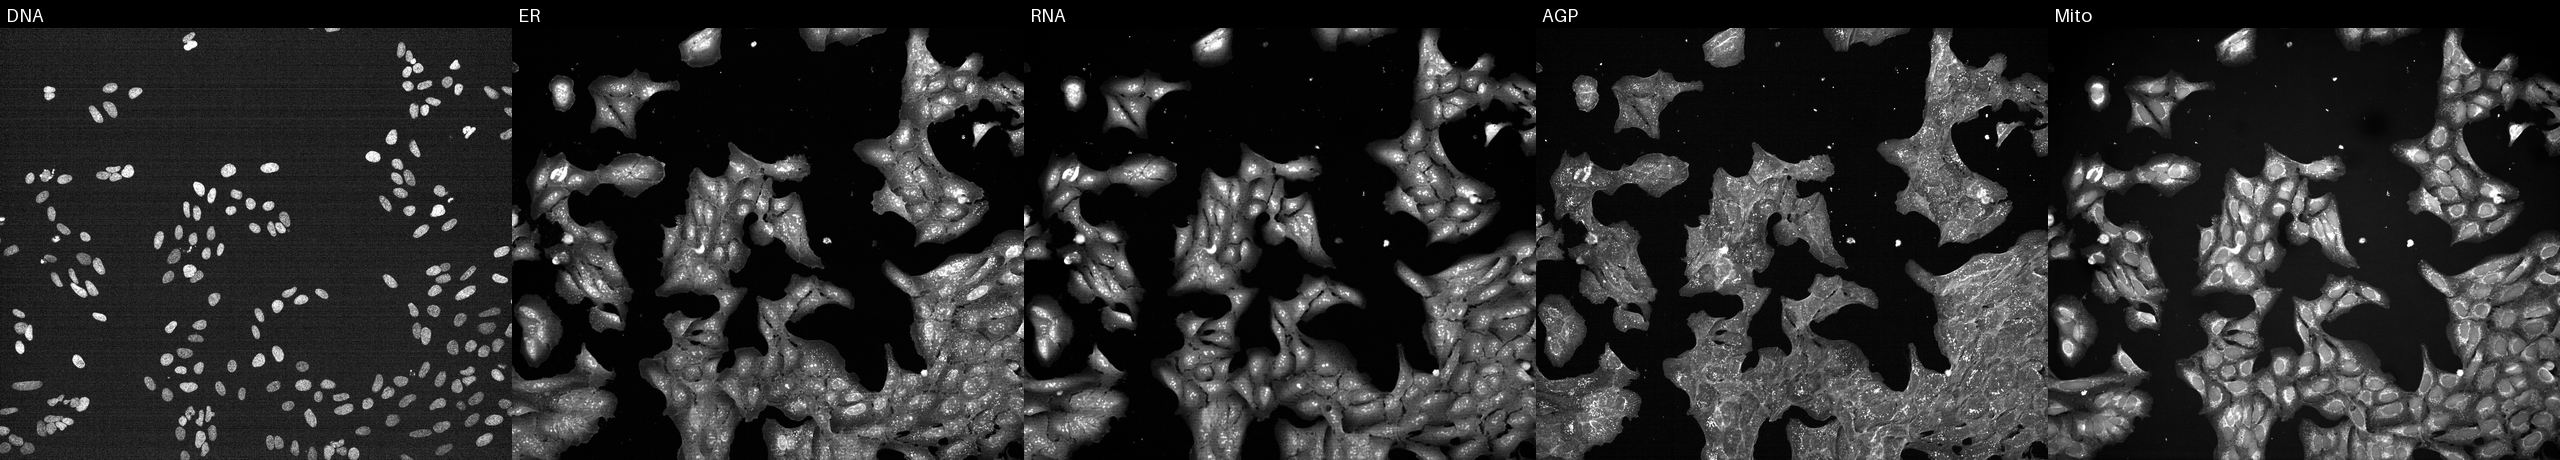
Five-channel Cell Painting image of U2OS cells treated with a small-molecule compound (InChIKey DHMTURDWPRKSOA-UHFFFAOYSA-N). The five panels, left to right, show DNA, ER, RNA, AGP, and Mito. Source 7, plate CP1-SC1-25, well N08.